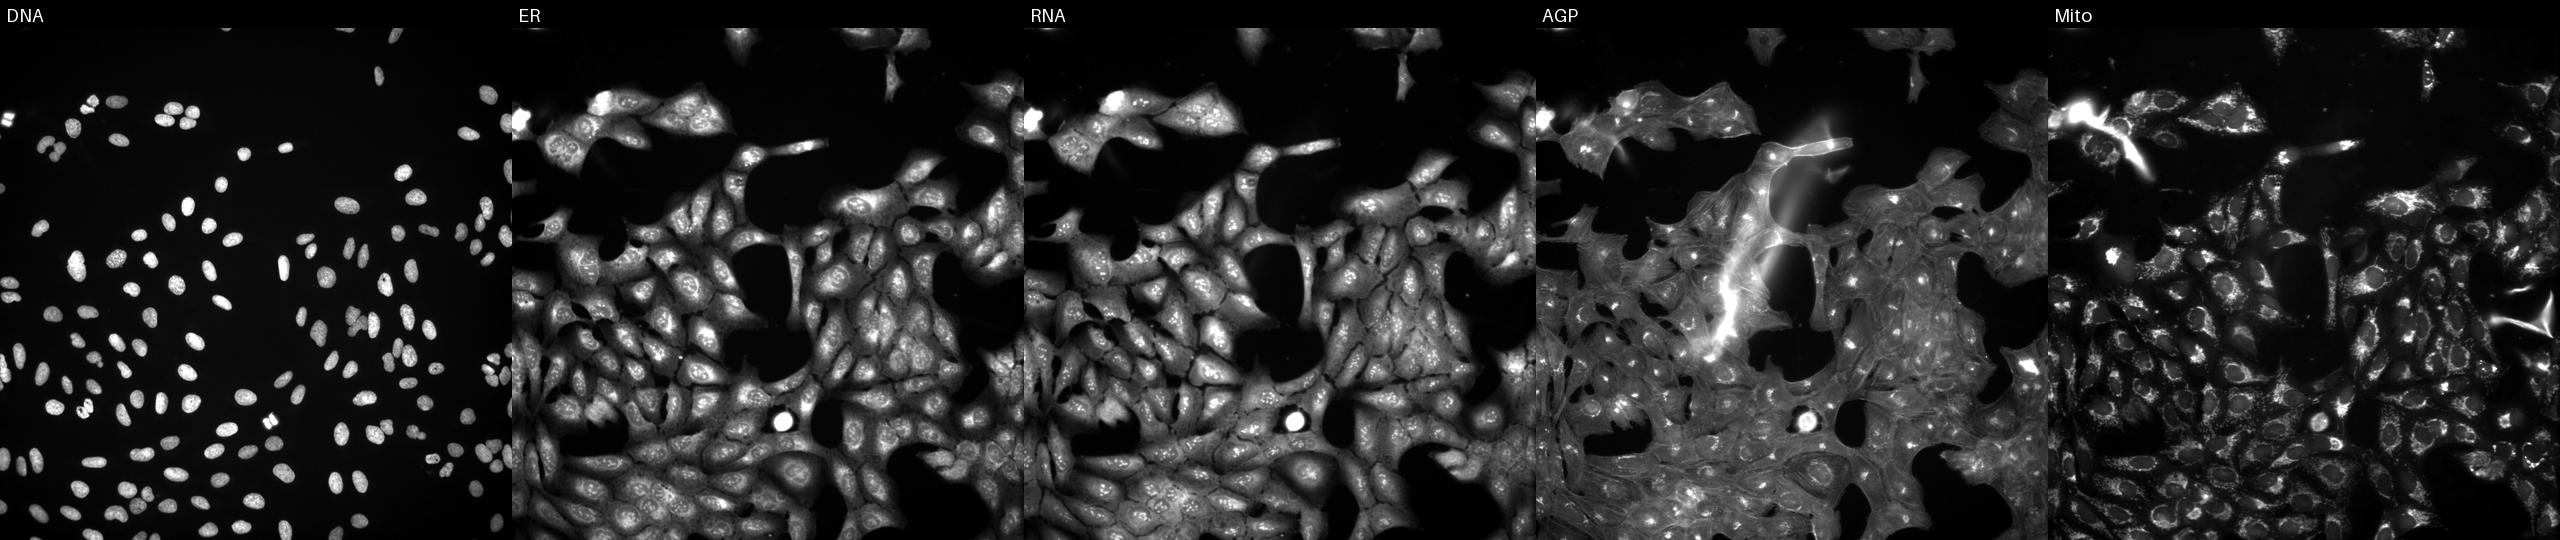
Panels show, left to right, DNA (nuclei); ER (endoplasmic reticulum); RNA (nucleoli and cytoplasmic RNA); AGP (actin cytoskeleton, Golgi, and plasma membrane); Mito (mitochondria). U2OS osteosarcoma cells treated with a small-molecule compound (InChIKey HJMHKNVUXQZNFV-UHFFFAOYSA-N) (JUMP id JCP2022_030604). Cell Painting assay, JUMP-CP dataset. Source 3, plate BR5867b3, well L18.